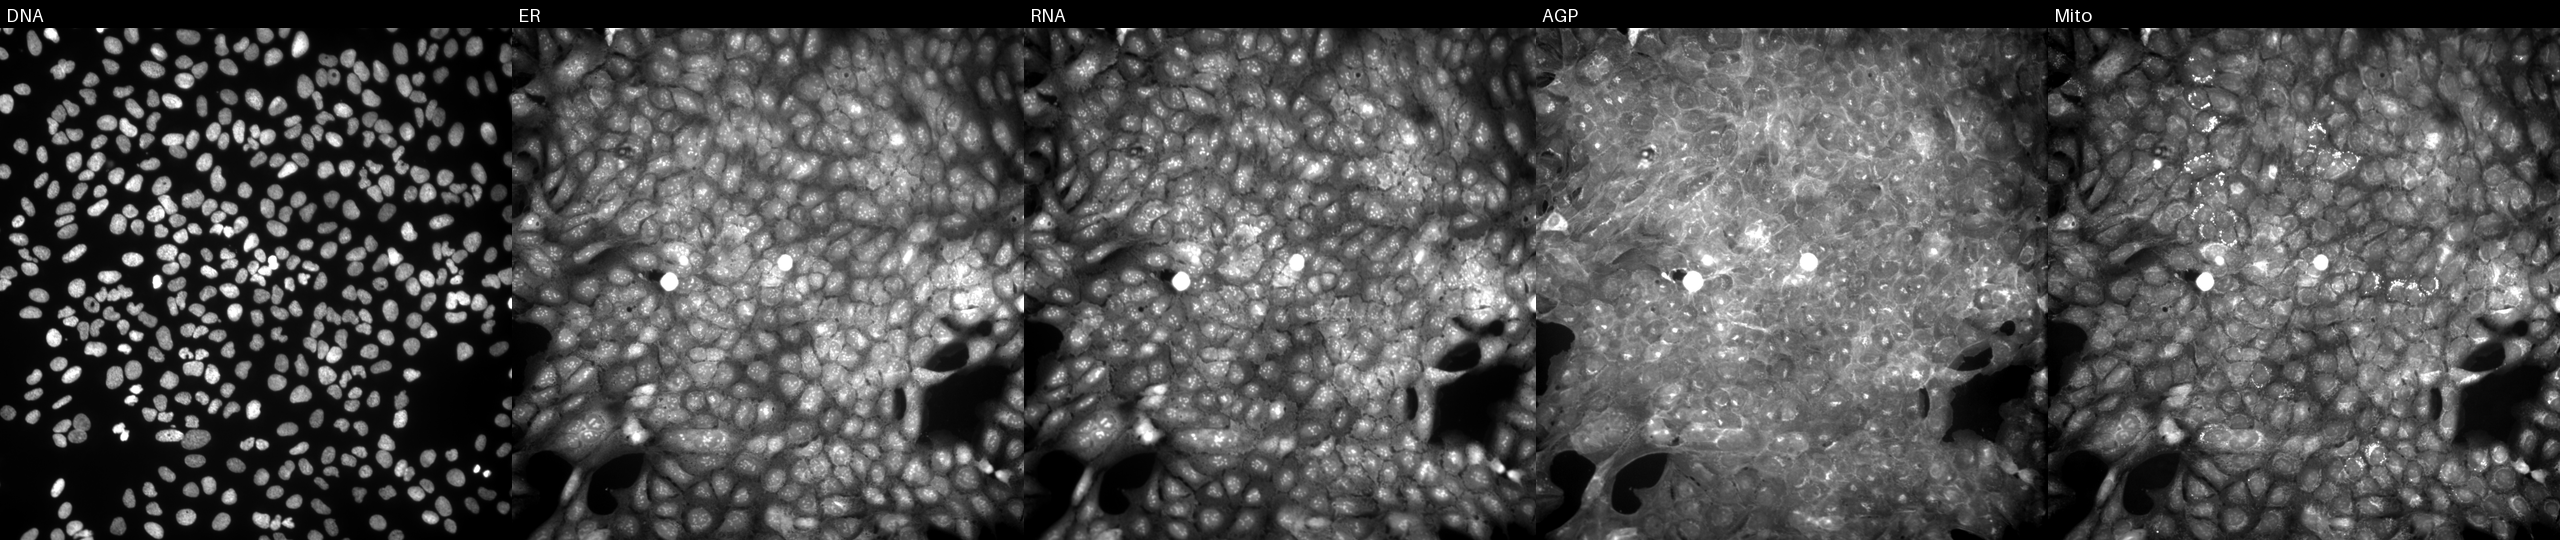
JUMP Cell Painting — COMPOUND plate. U2OS cells exposed to a small-molecule compound (InChIKey DKXHHAFTGAUSGR-UHFFFAOYSA-N). Panels show, left to right, DNA (nuclei); ER (endoplasmic reticulum); RNA (nucleoli and cytoplasmic RNA); AGP (actin cytoskeleton, Golgi, and plasma membrane); Mito (mitochondria).